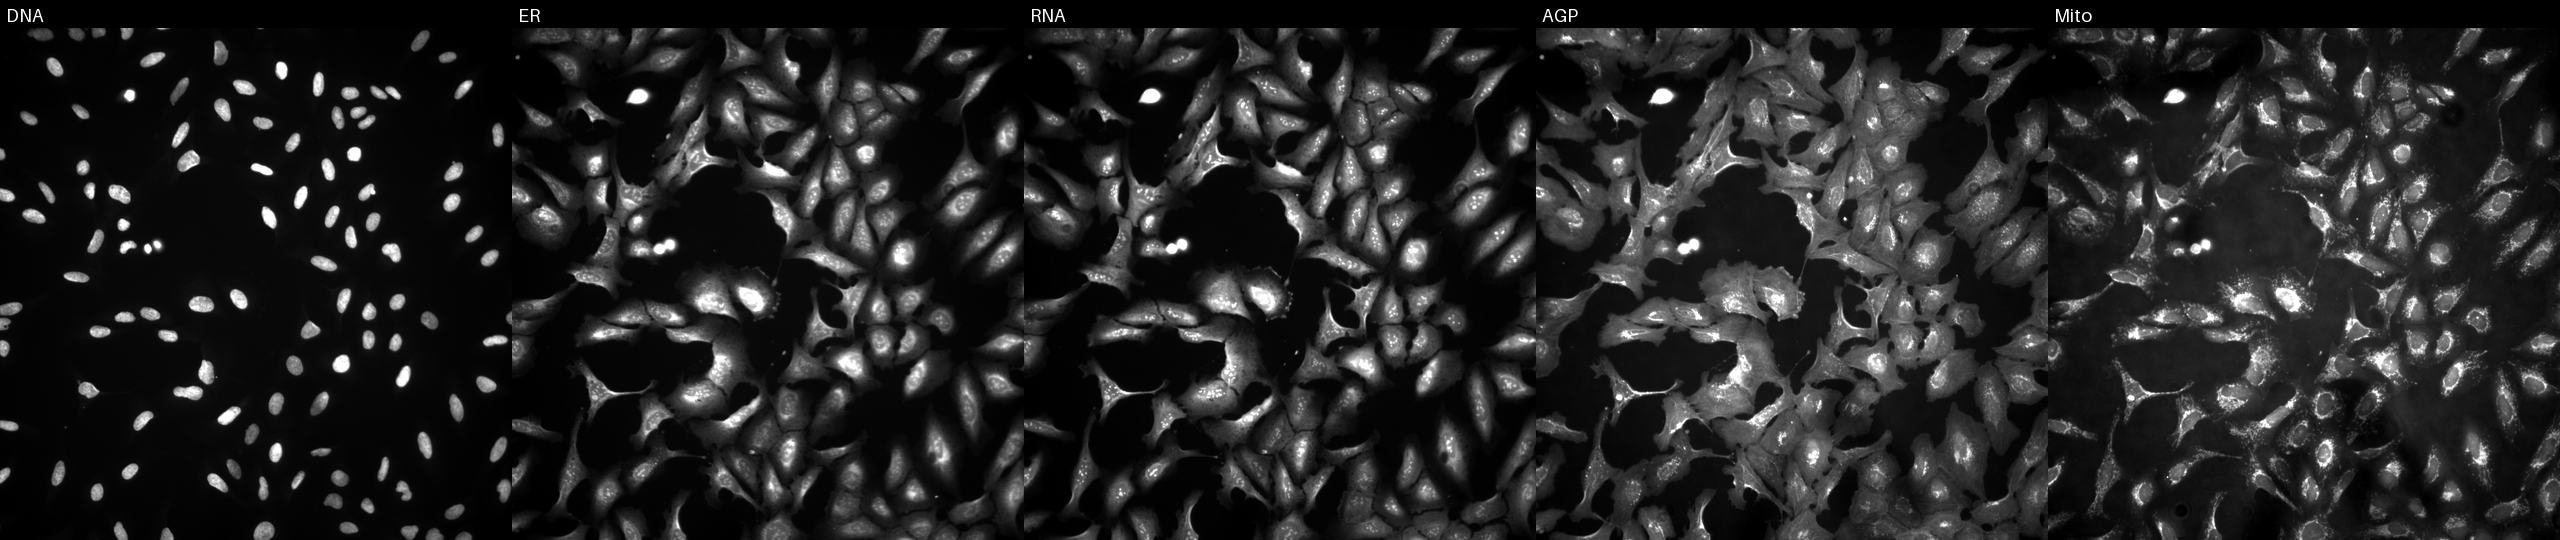
This image strip shows the five Cell Painting channels for a single field of U2OS cells expressing eGFP (ORF positive control). The five panels, left to right, show Hoechst 33342, concanavalin A, SYTO 14, phalloidin and WGA, MitoTracker. Source 4, plate BR00121543, well O19.